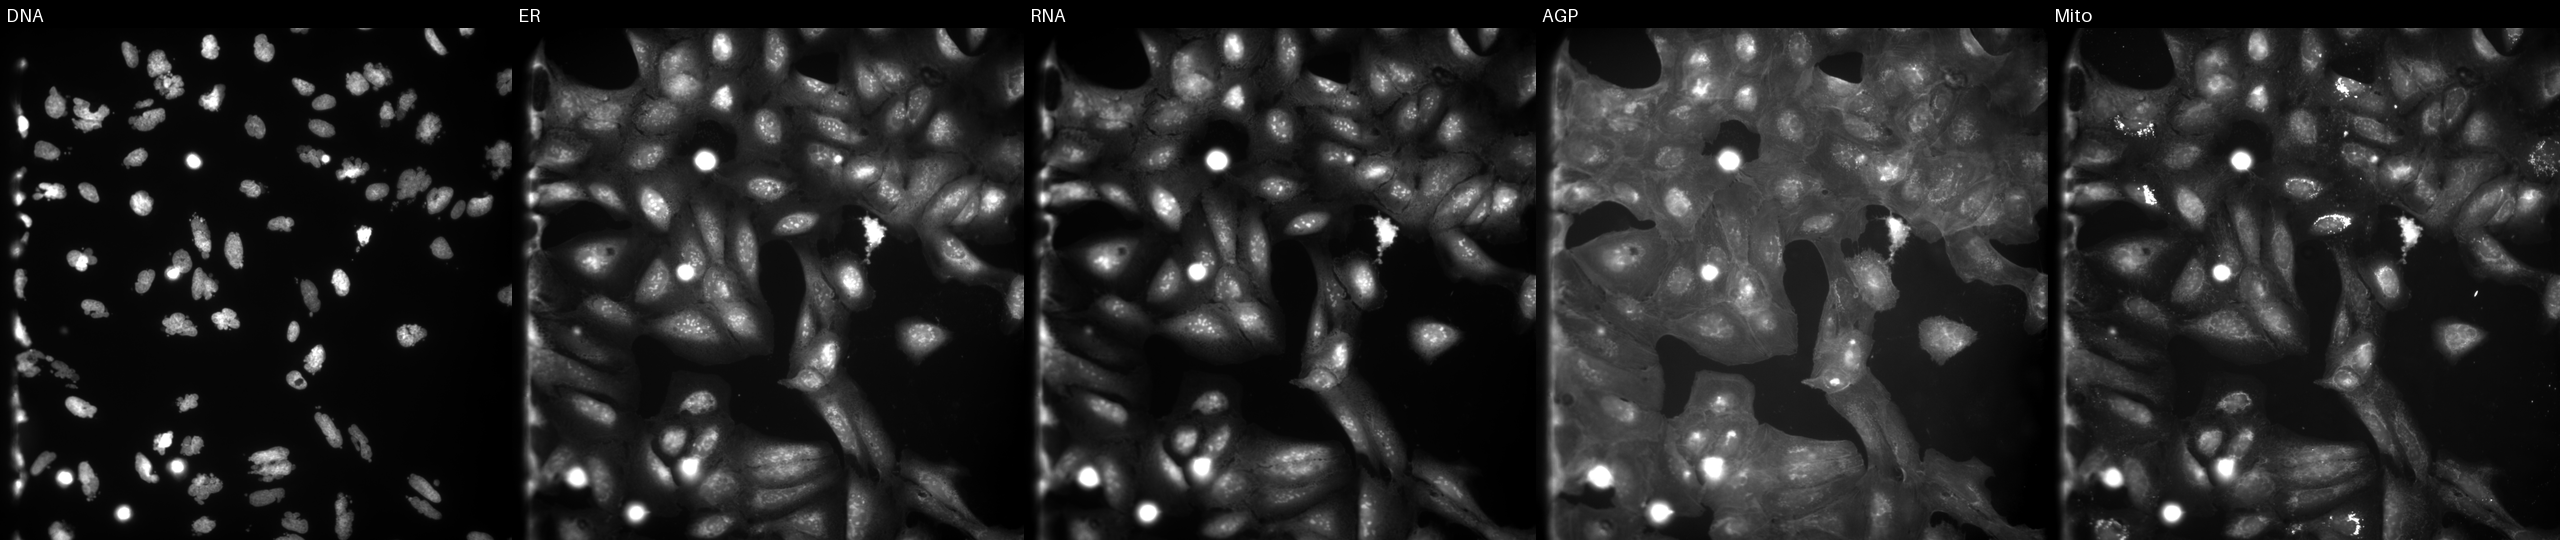
U2OS cells, Cell Painting assay, exposed to the positive-control compound AMG900 (JUMP id JCP2022_037716). Channels (left→right): DNA, ER, RNA, AGP, and Mito. Each panel is percentile-stretched 16-bit fluorescence. Source 9, plate GR00003382, well Z01.